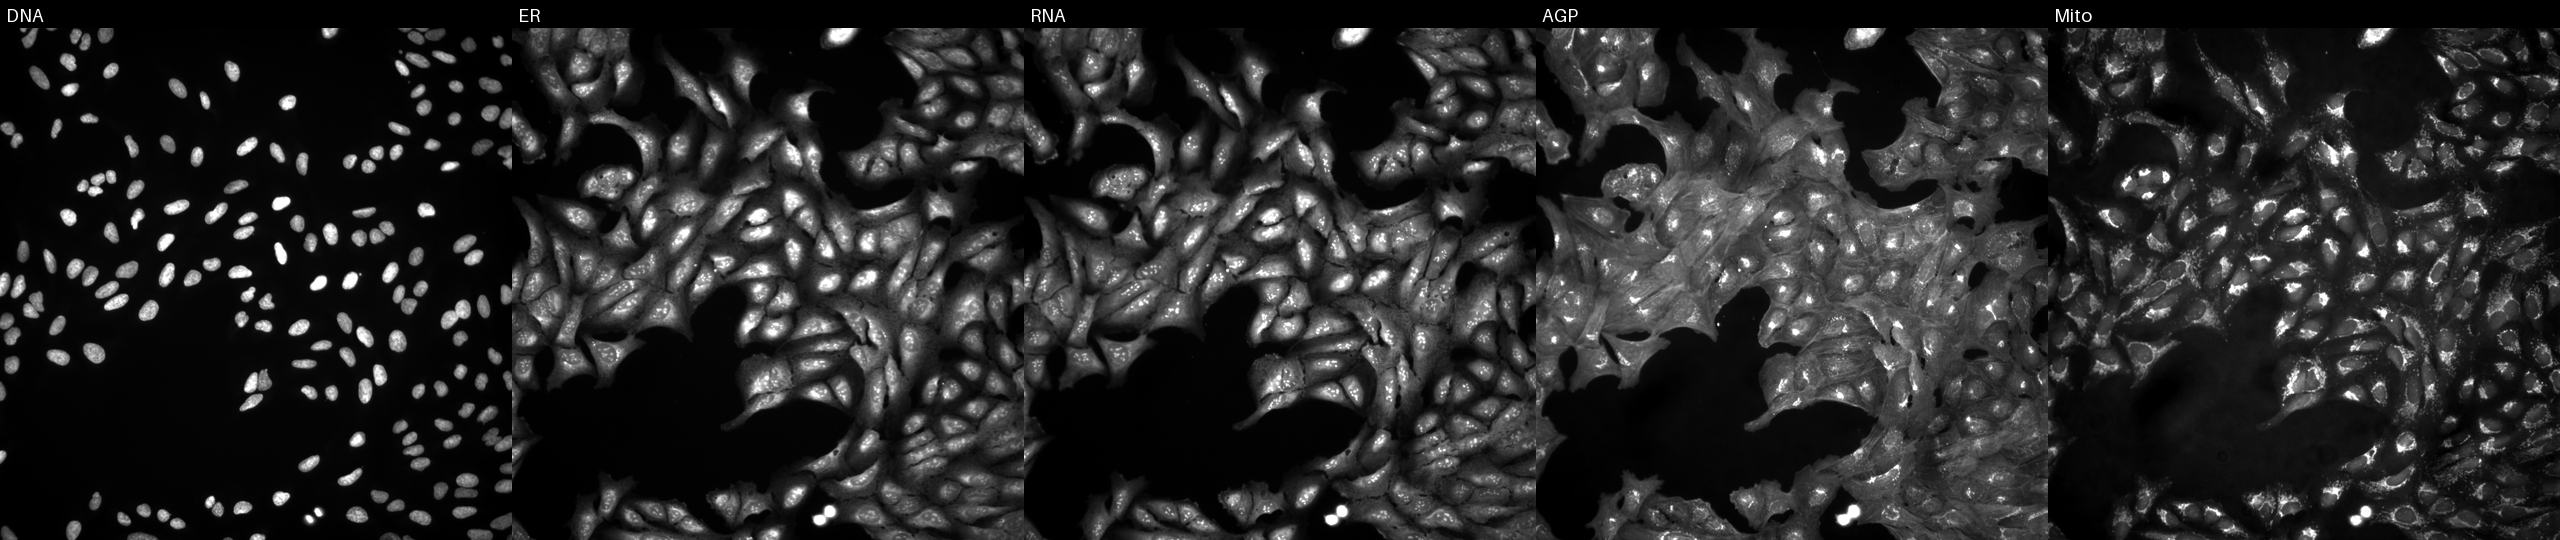
High-content fluorescence microscopy (Cell Painting). Cell line: U2OS. Perturbation: in an empty control well (no perturbation) (JUMP id JCP2022_999999). Panels show, left to right, Hoechst 33342, concanavalin A, SYTO 14, phalloidin and WGA, MitoTracker. Source 4, plate BR00123946, well G19.